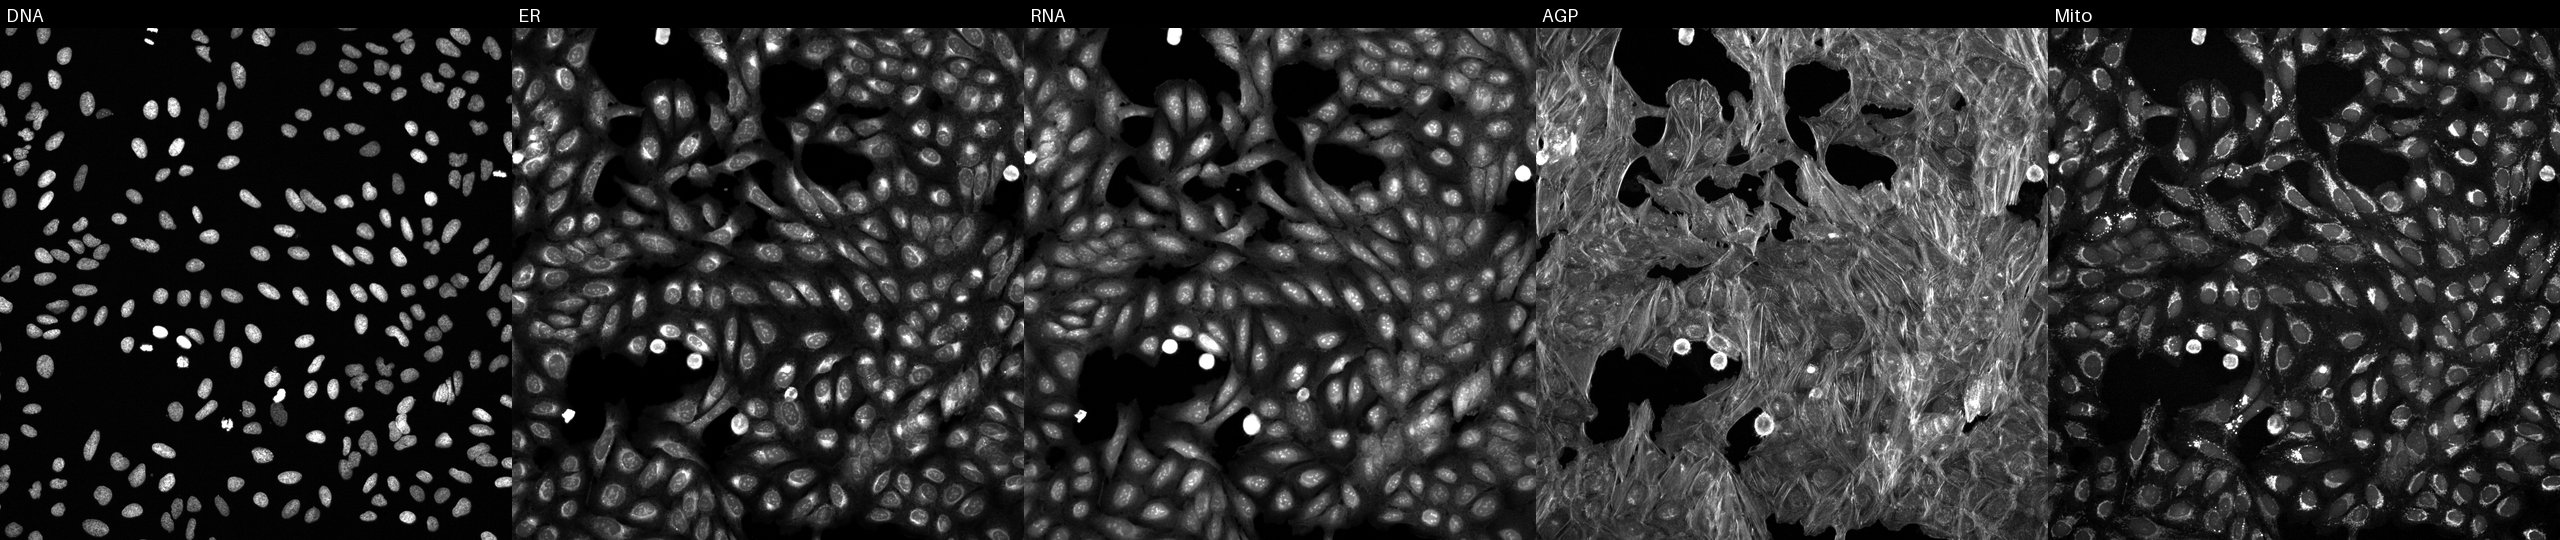
Five-channel Cell Painting image of U2OS cells treated with a small-molecule compound (JUMP id JCP2022_037406). From left to right: DNA, ER, RNA, AGP, and Mito.